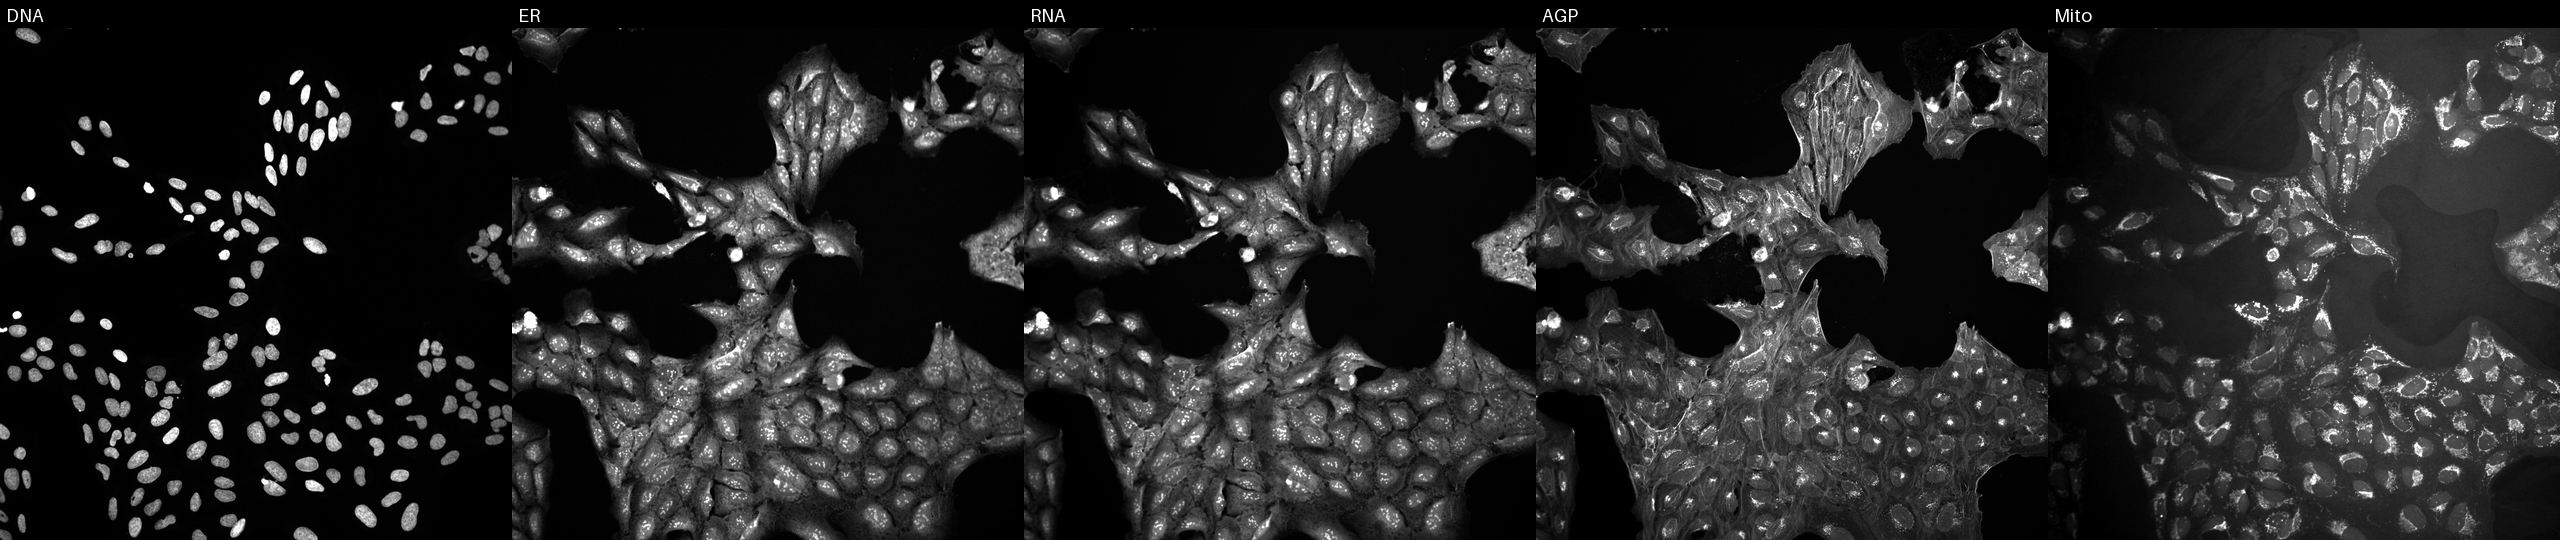
High-content fluorescence microscopy (Cell Painting). Cell line: U2OS. Perturbation: in an empty control well (no perturbation). From left to right: DNA (nuclei); ER (endoplasmic reticulum); RNA (nucleoli and cytoplasmic RNA); AGP (actin cytoskeleton, Golgi, and plasma membrane); Mito (mitochondria). Source 10, plate Dest210531-152149, well B22.